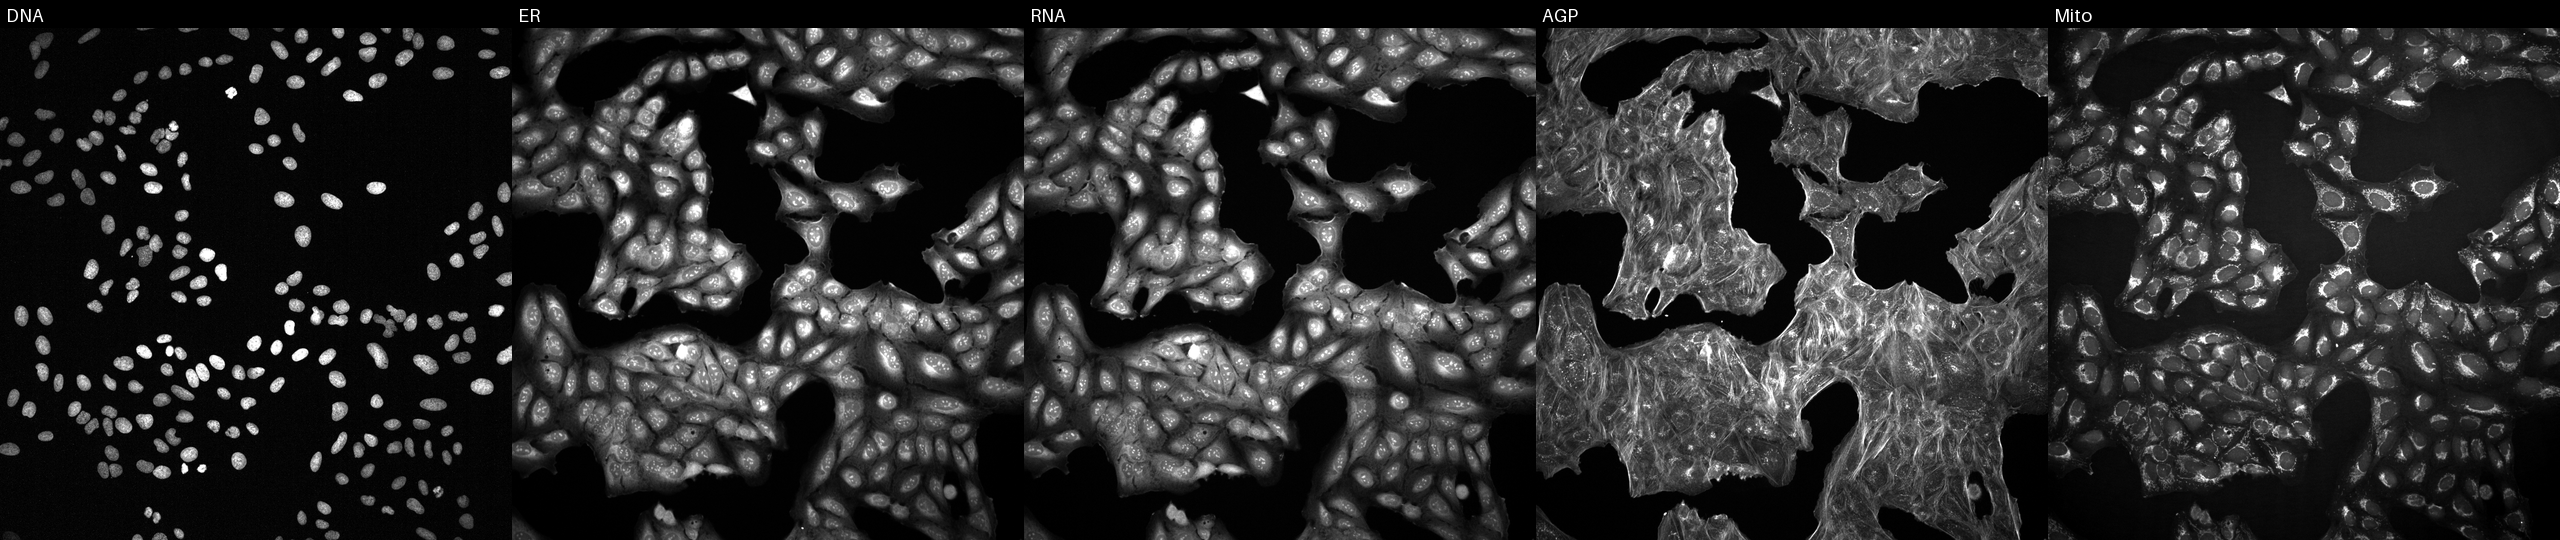
JUMP Cell Painting — TARGET2 plate. U2OS cells treated with a small-molecule compound. From left to right: DNA, ER, RNA, AGP, and Mito.